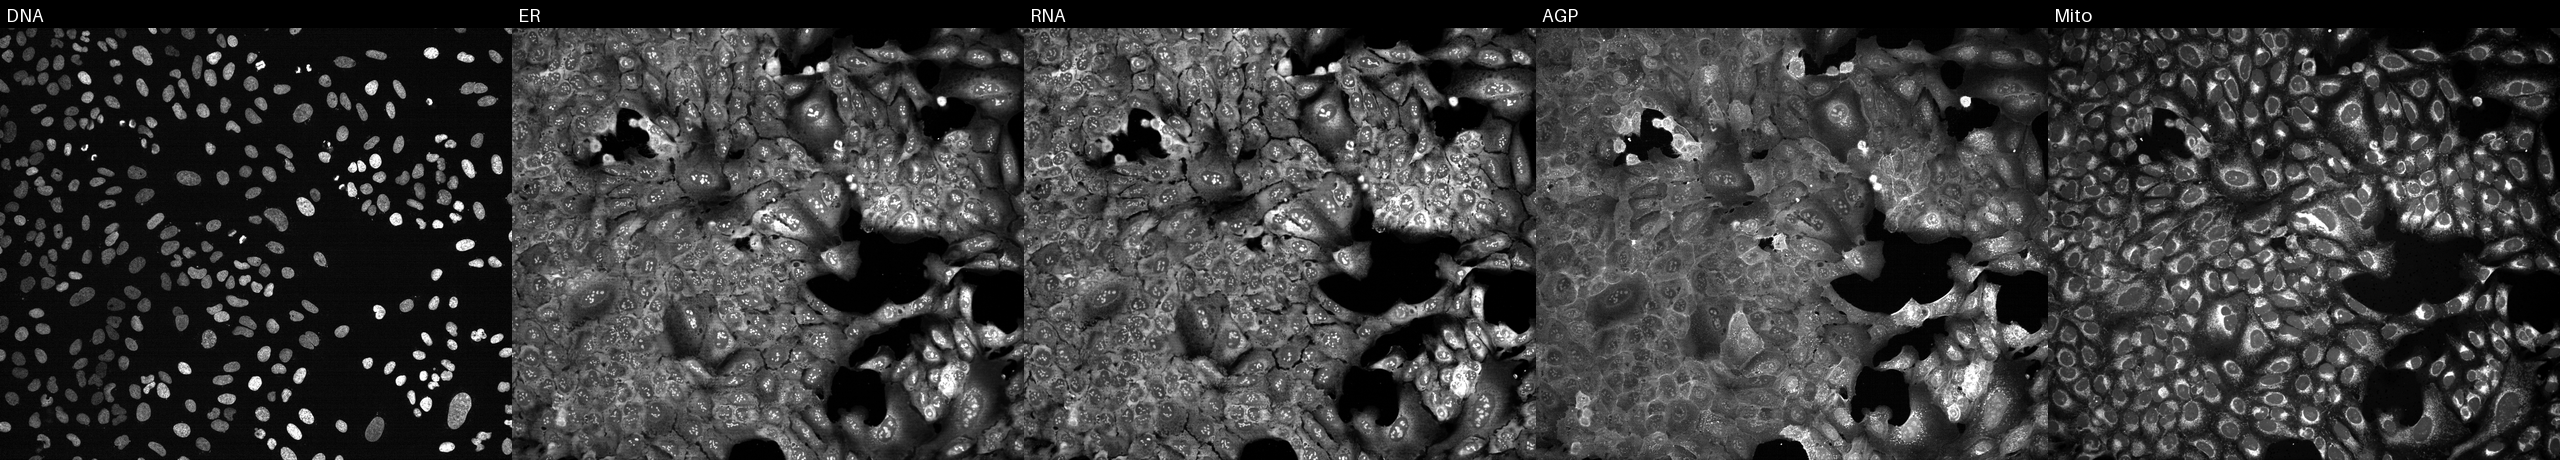
Five-channel Cell Painting image of U2OS cells following CRISPR knockout of VPS29. Panels show, left to right, DNA, ER, RNA, AGP, and Mito.